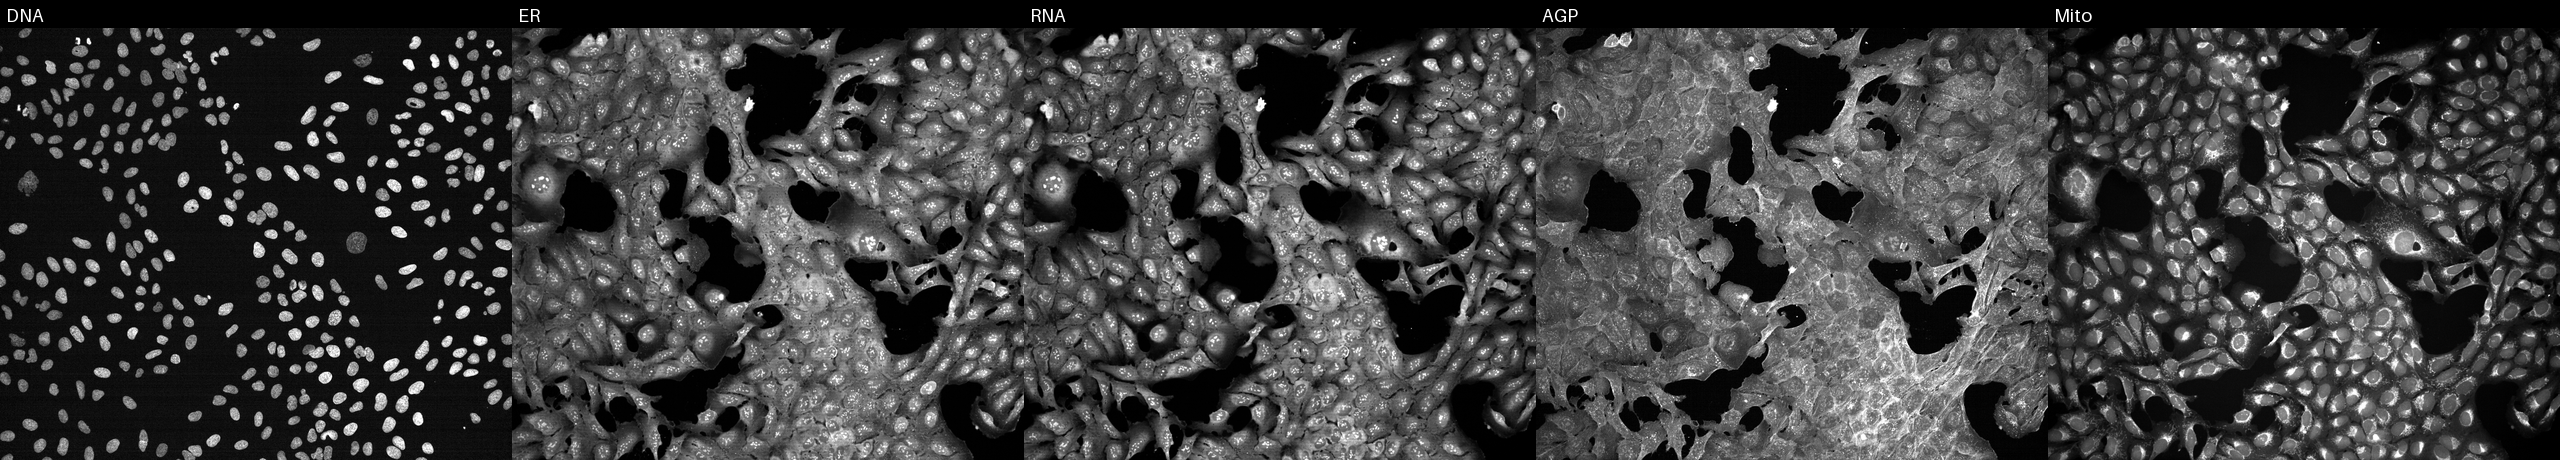
This image strip shows the five Cell Painting channels for a single field of U2OS cells perturbed with a small-molecule compound. The five panels, left to right, show DNA (nuclei); ER (endoplasmic reticulum); RNA (nucleoli and cytoplasmic RNA); AGP (actin cytoskeleton, Golgi, and plasma membrane); Mito (mitochondria). Source 7, plate CP3-SC1-25, well B07.